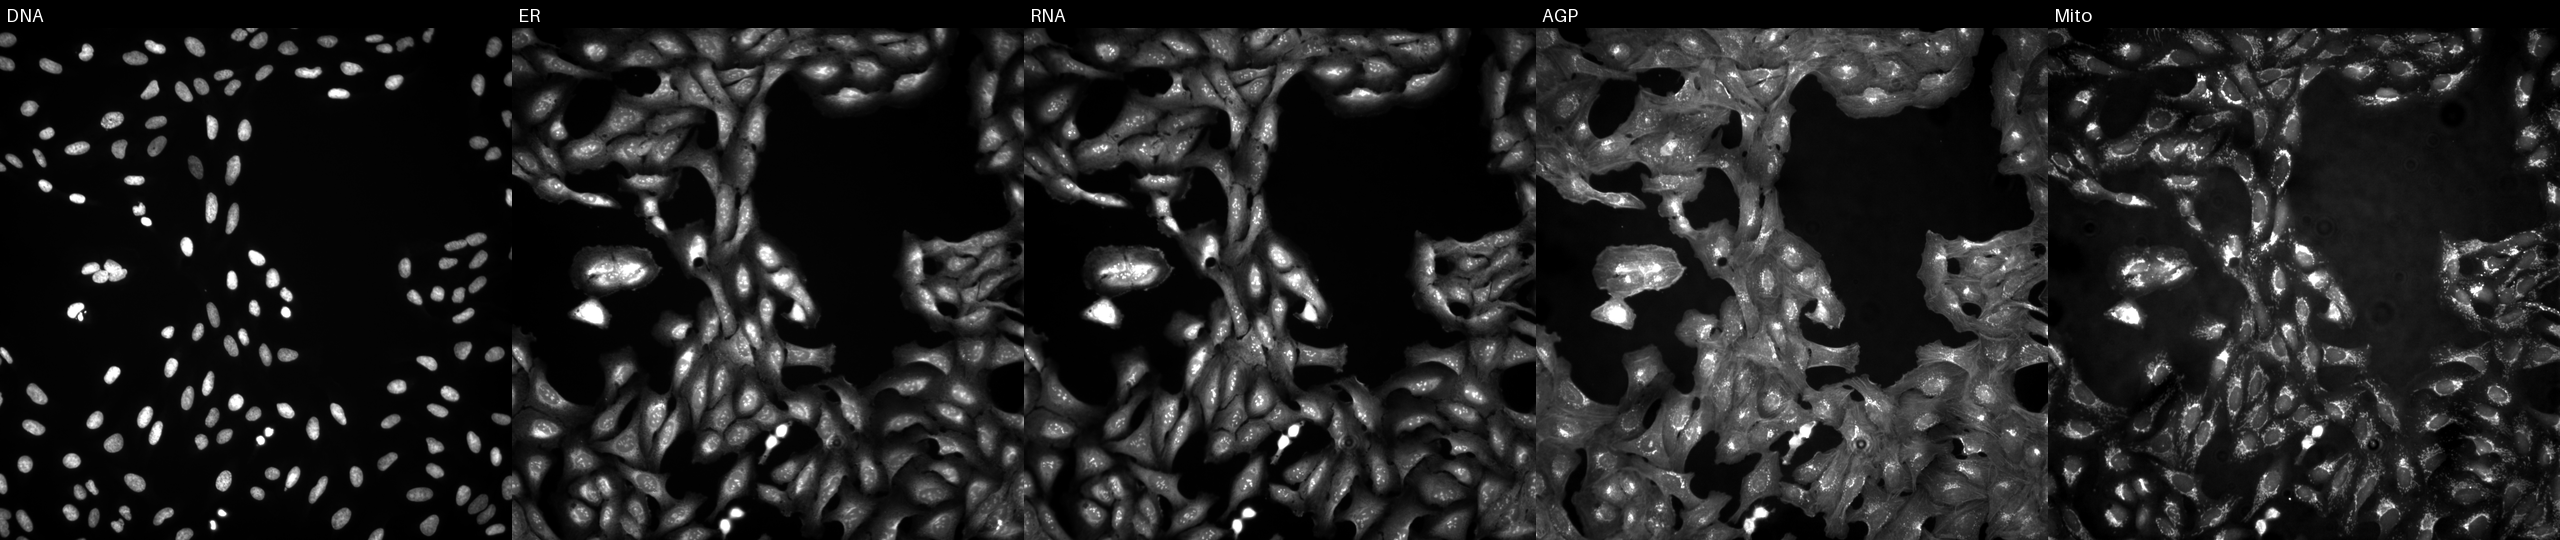
JUMP Cell Painting — ORF plate. U2OS cells in an empty control well (no perturbation). Panels show, left to right, DNA (nuclei); ER (endoplasmic reticulum); RNA (nucleoli and cytoplasmic RNA); AGP (actin cytoskeleton, Golgi, and plasma membrane); Mito (mitochondria).